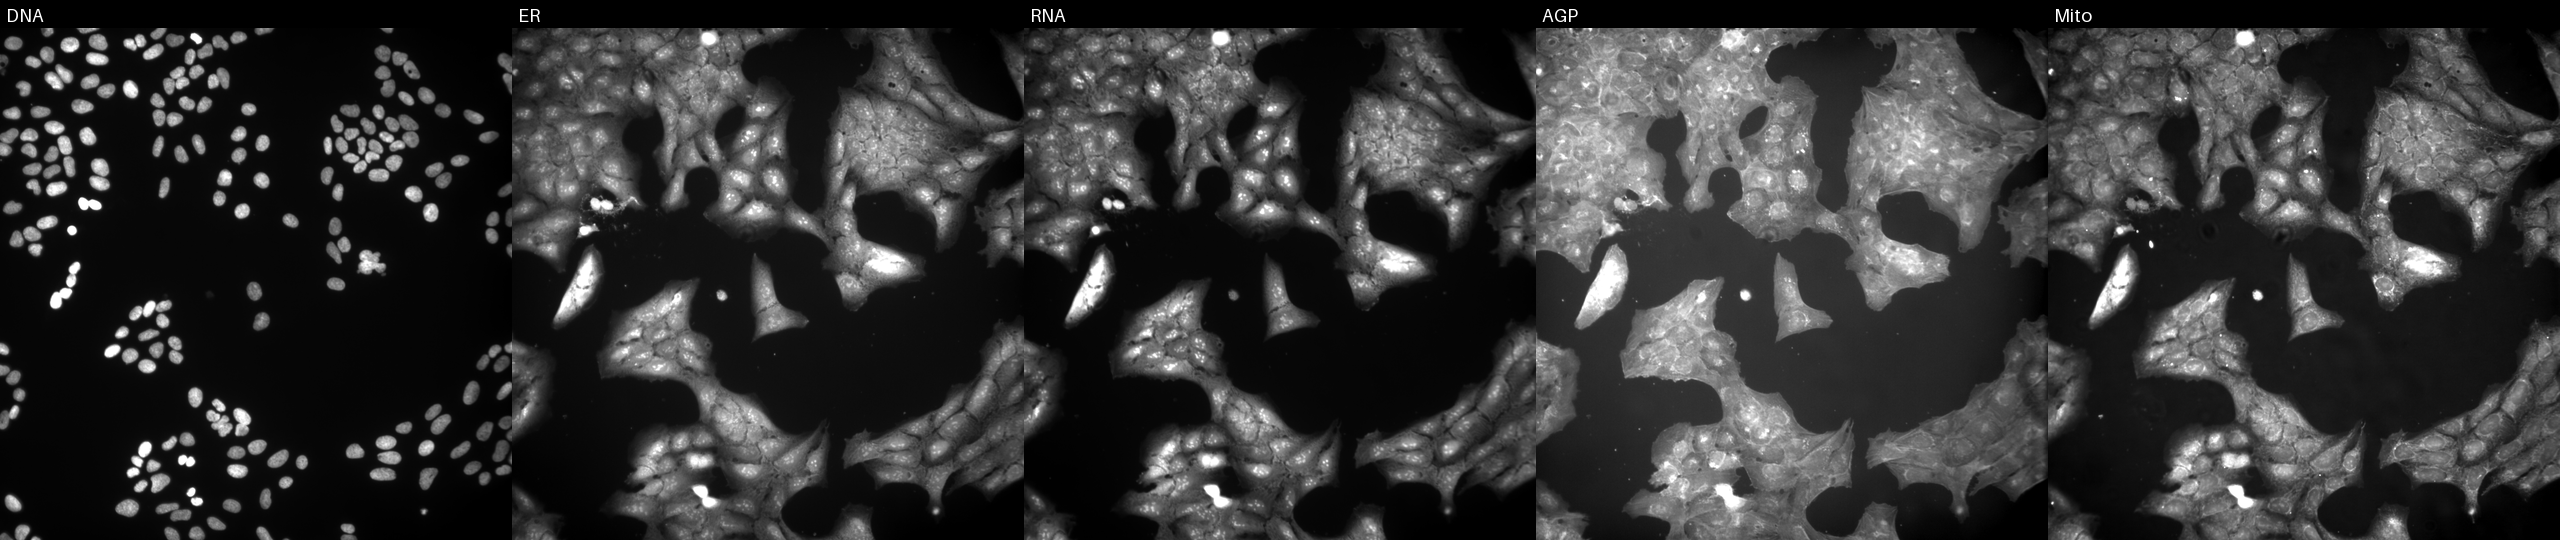
This image strip shows the five Cell Painting channels for a single field of U2OS cells perturbed with a small-molecule compound. From left to right: DNA, ER, RNA, AGP, and Mito.